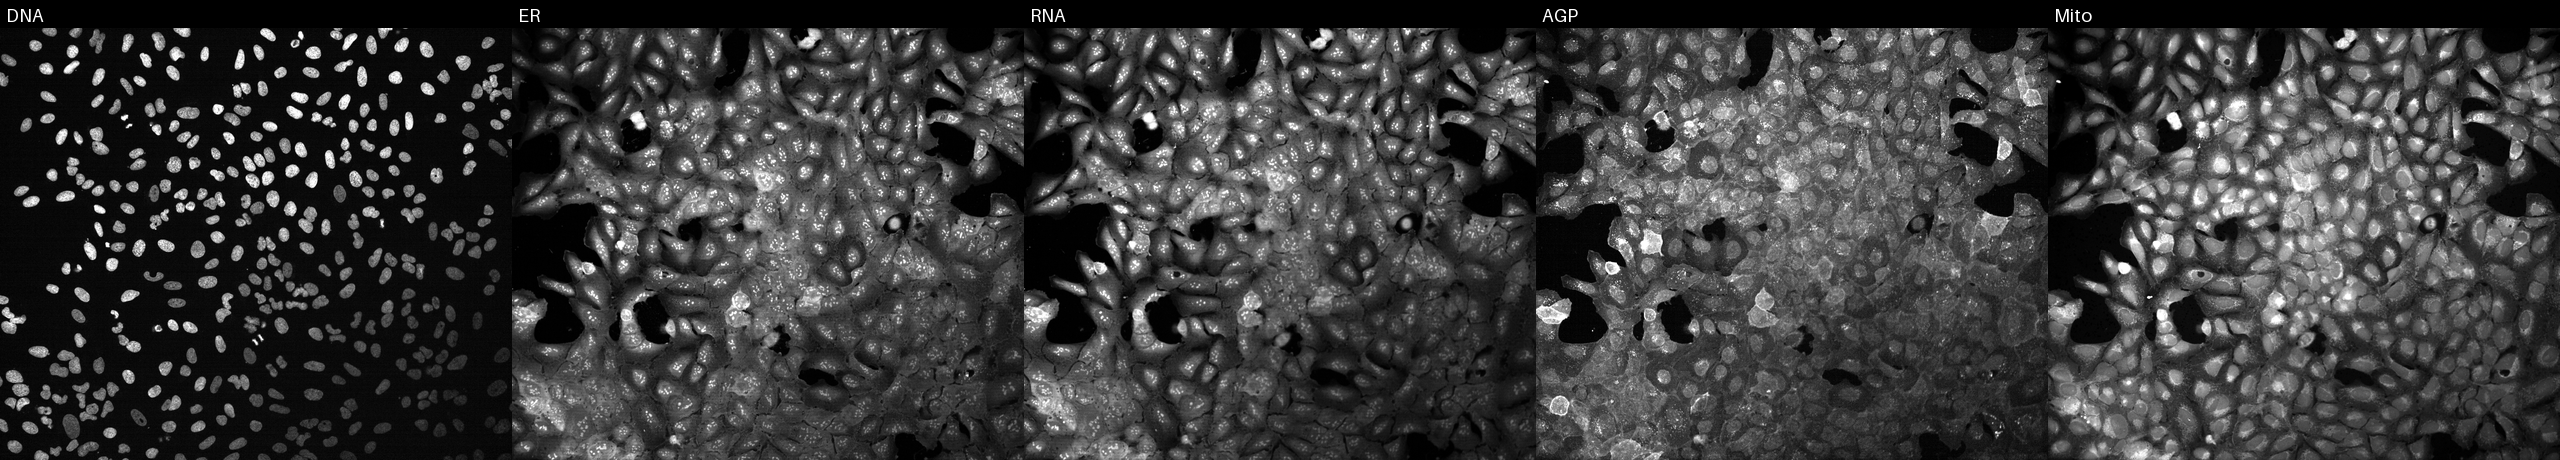
JUMP Cell Painting — CRISPR plate. U2OS cells CRISPR-edited to disrupt LILRB5 (JUMP id JCP2022_803842). The five panels, left to right, show Hoechst 33342, concanavalin A, SYTO 14, phalloidin and WGA, MitoTracker. Source 13, plate CP-CC9-R1-02, well O17.